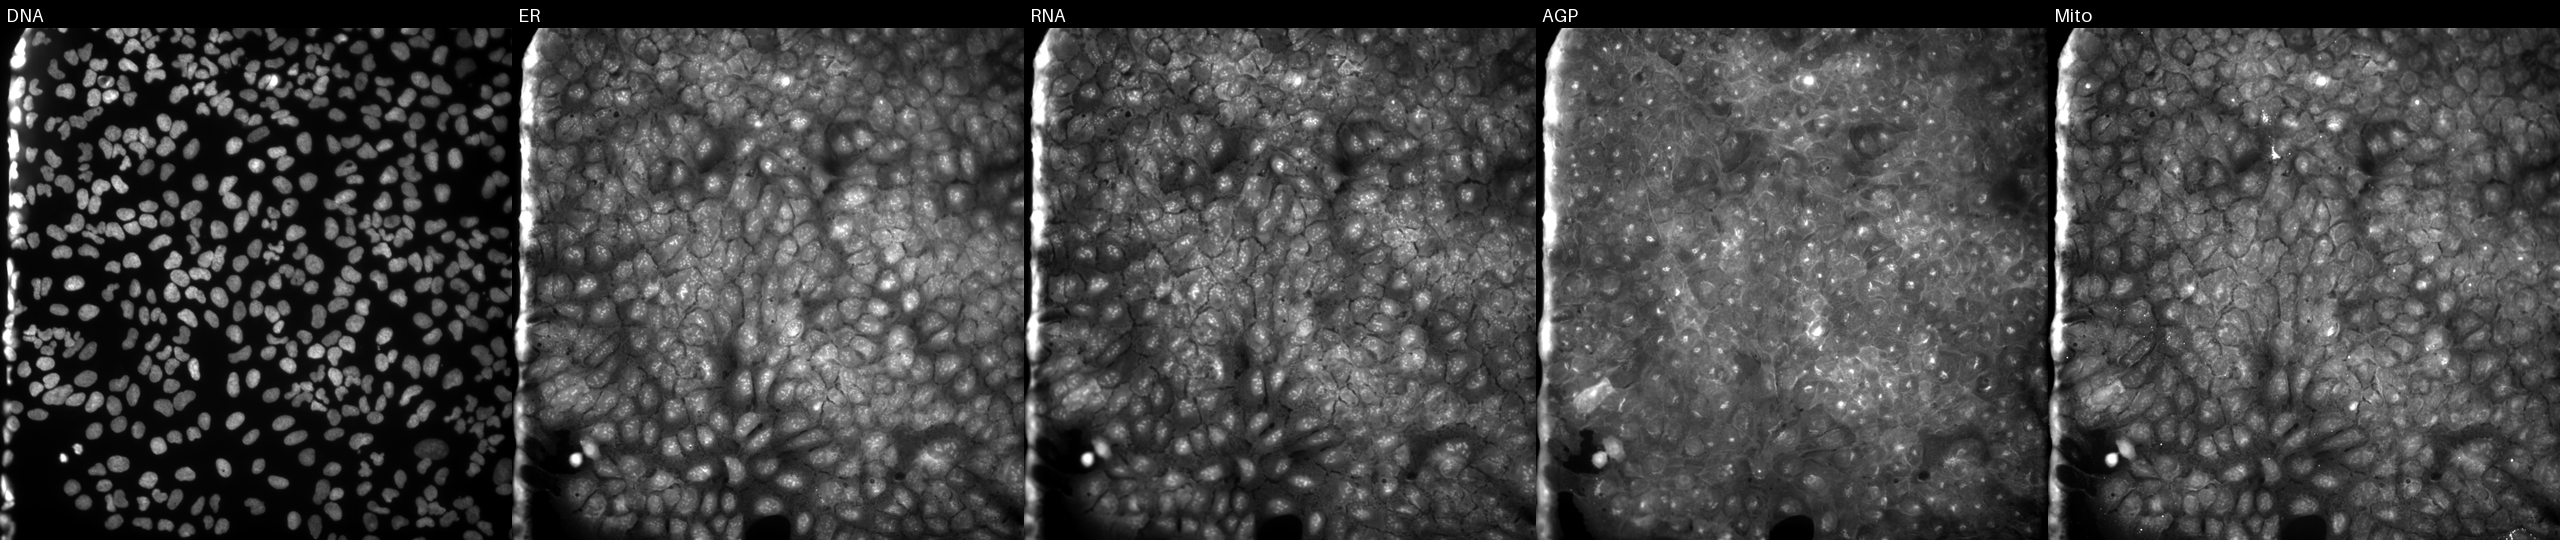
Channels (left→right): DNA (nuclei); ER (endoplasmic reticulum); RNA (nucleoli and cytoplasmic RNA); AGP (actin cytoskeleton, Golgi, and plasma membrane); Mito (mitochondria). U2OS osteosarcoma cells exposed to a small-molecule compound (InChIKey YHDYZOXFYCUOQL-UHFFFAOYSA-N). Cell Painting assay, JUMP-CP dataset. Source 9, plate GR00003382, well P04.